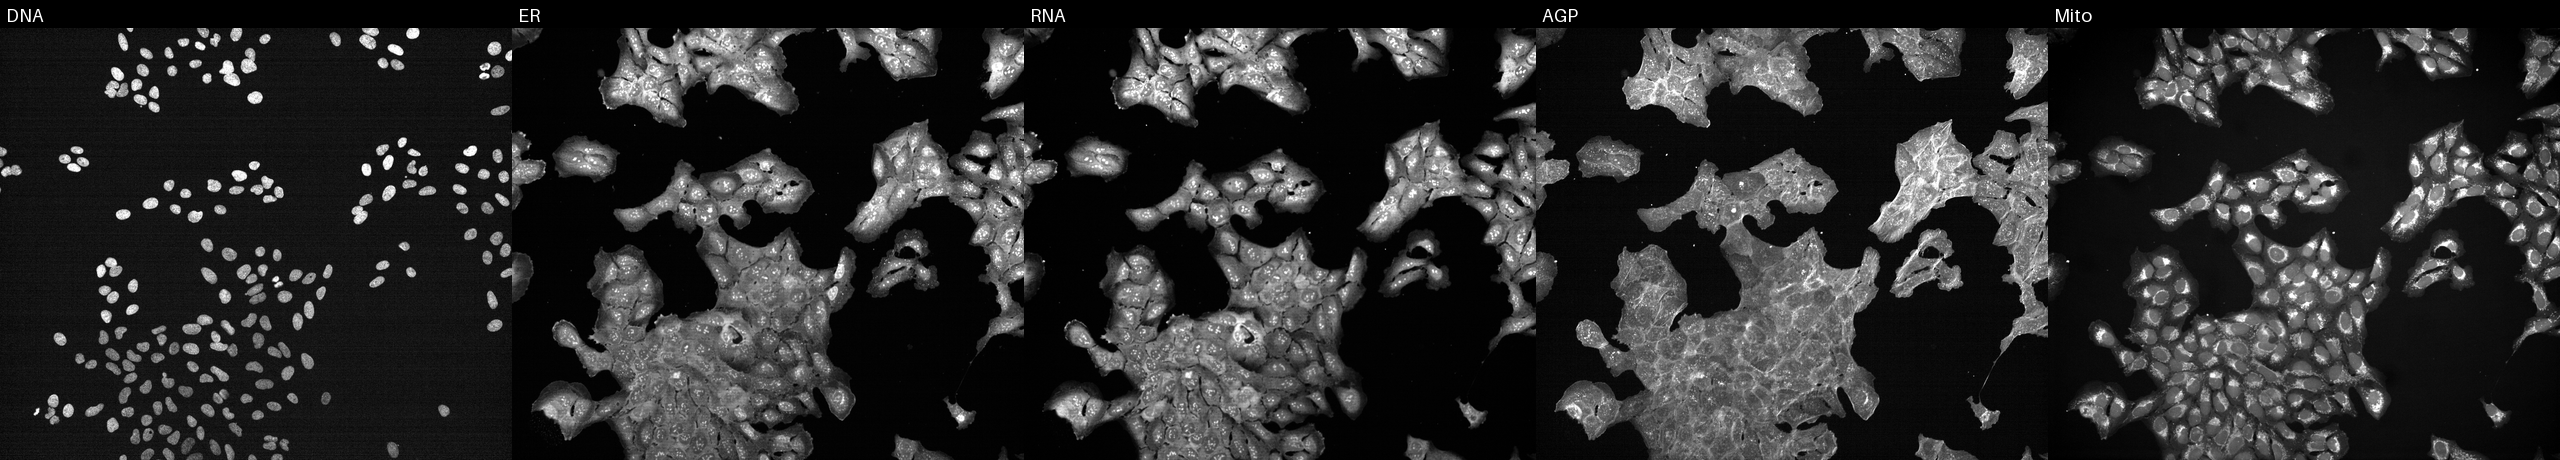
U2OS cells, Cell Painting assay, treated with a small-molecule compound (InChIKey XSDQTOBWRPYKKA-UHFFFAOYSA-N) (JUMP id JCP2022_105696). Panels show, left to right, Hoechst 33342, concanavalin A, SYTO 14, phalloidin and WGA, MitoTracker. Each panel is percentile-stretched 16-bit fluorescence.